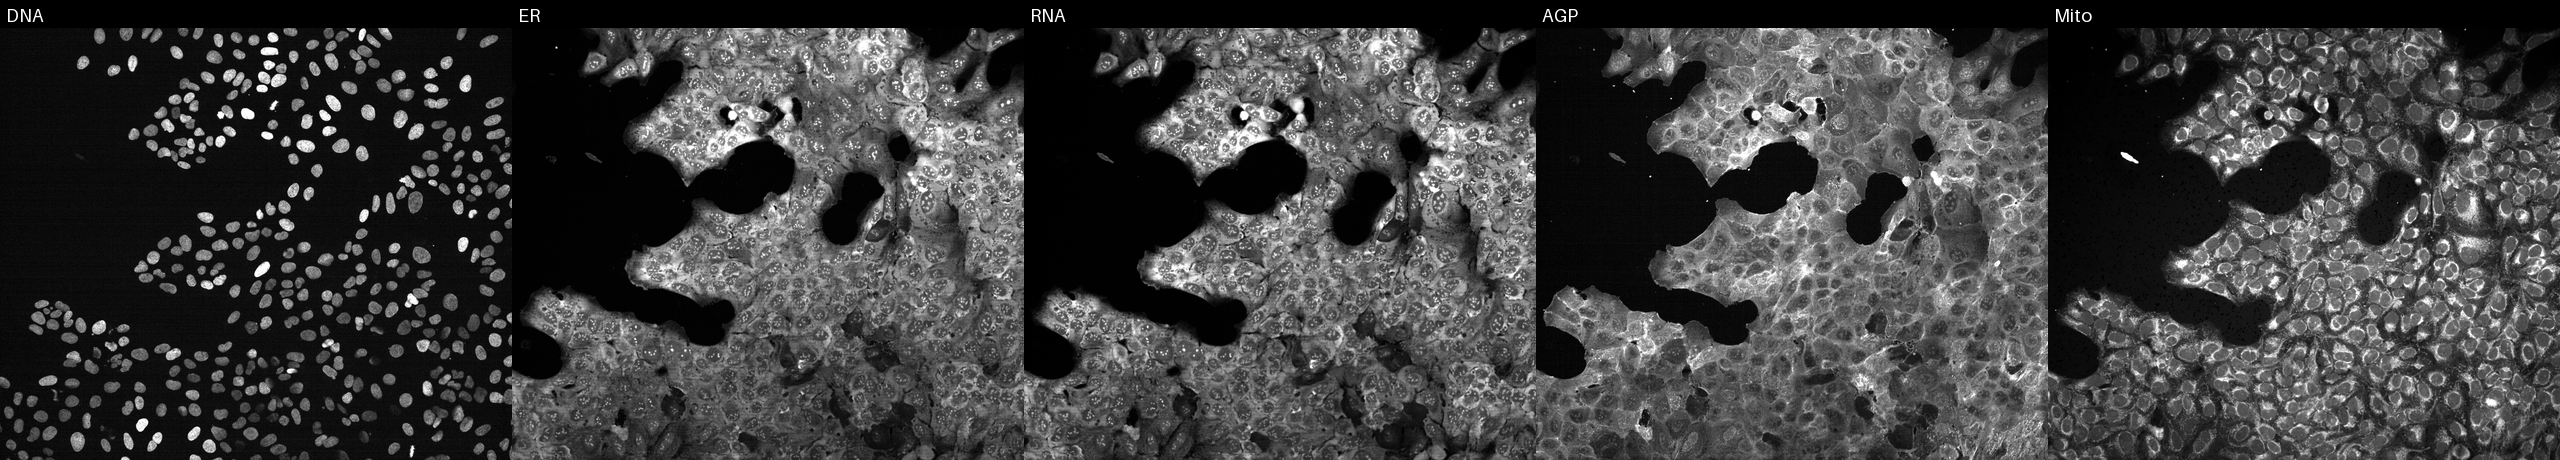
JUMP Cell Painting — CRISPR plate. U2OS cells exposed to the positive-control compound LY2109761 (JUMP id JCP2022_035095). The five panels, left to right, show DNA (nuclei); ER (endoplasmic reticulum); RNA (nucleoli and cytoplasmic RNA); AGP (actin cytoskeleton, Golgi, and plasma membrane); Mito (mitochondria).